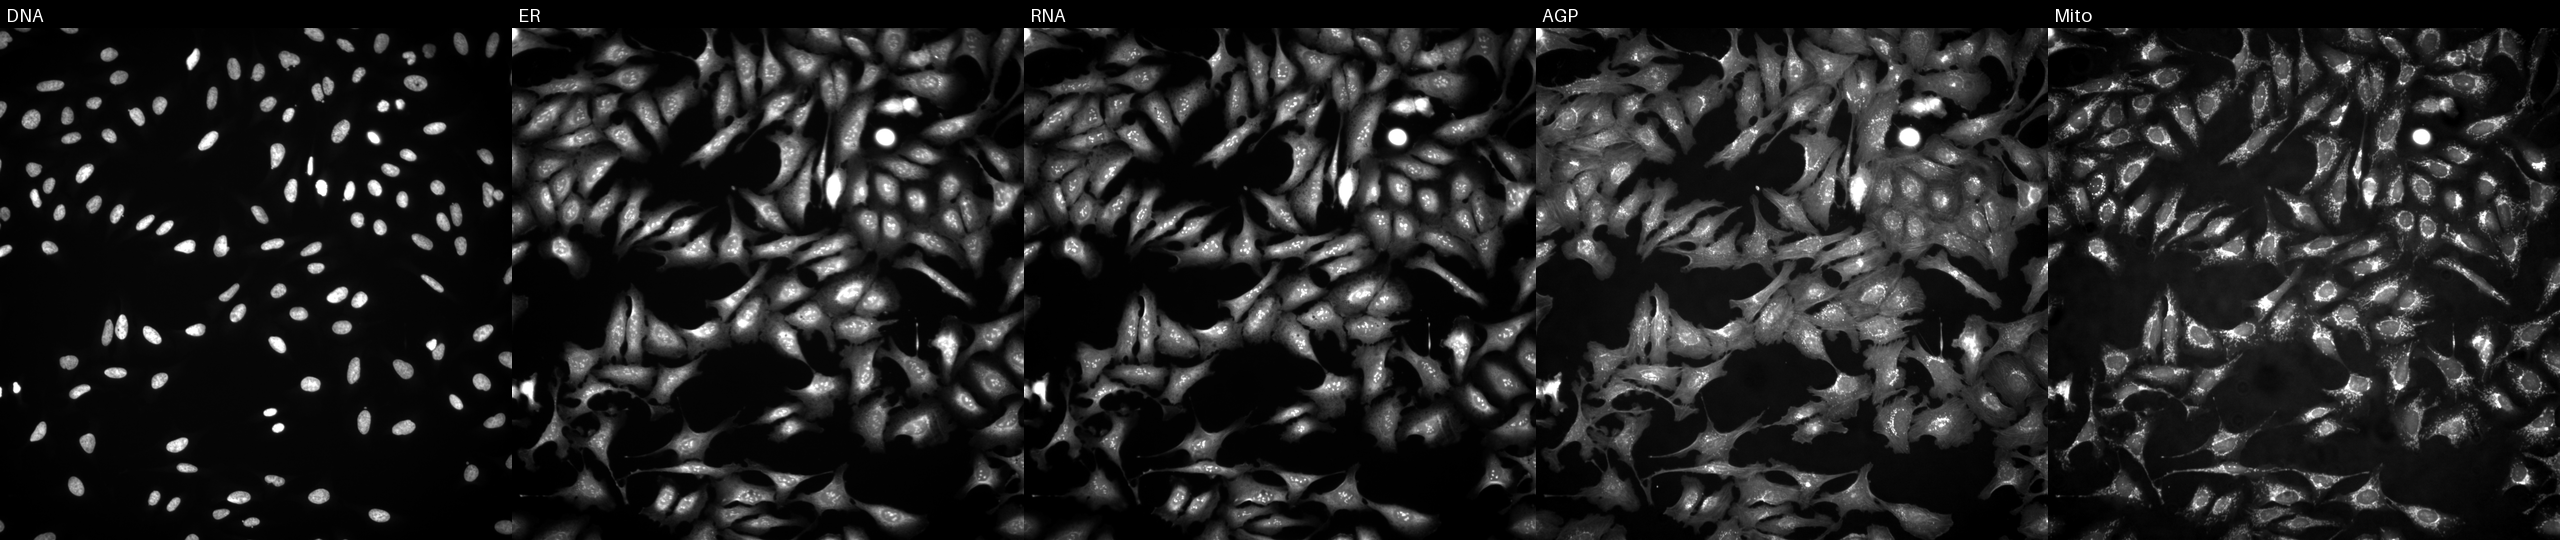
U2OS cells, Cell Painting assay, transduced with an ORF construct for SSMEM1. Channels (left→right): DNA, ER, RNA, AGP, and Mito. Each panel is percentile-stretched 16-bit fluorescence.